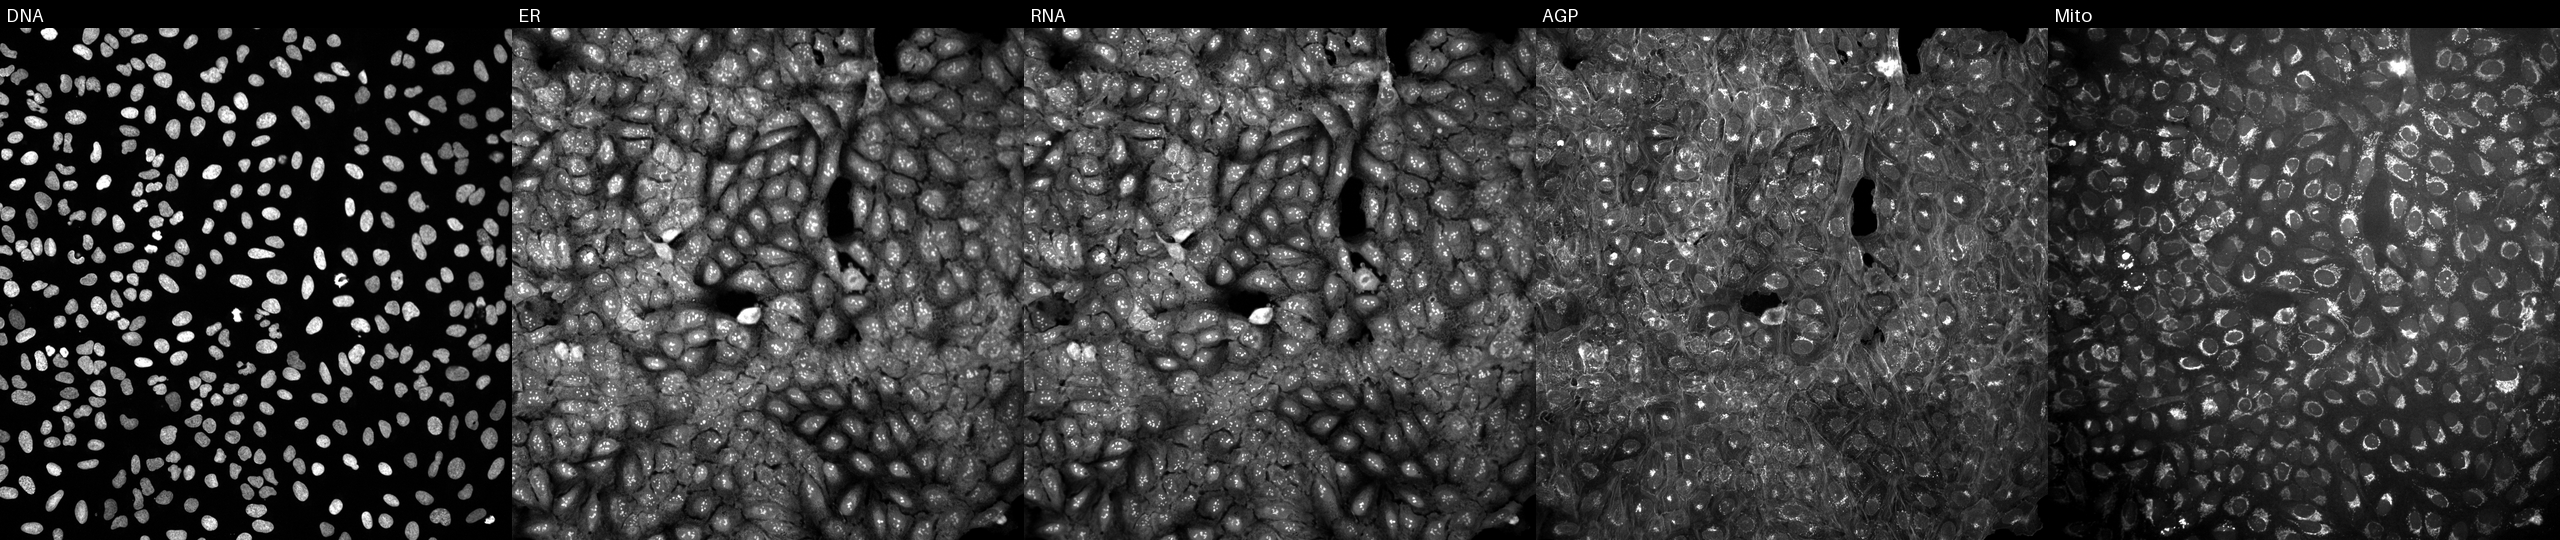
JUMP Cell Painting — COMPOUND plate. U2OS cells perturbed with a small-molecule compound. From left to right: DNA, ER, RNA, AGP, and Mito.